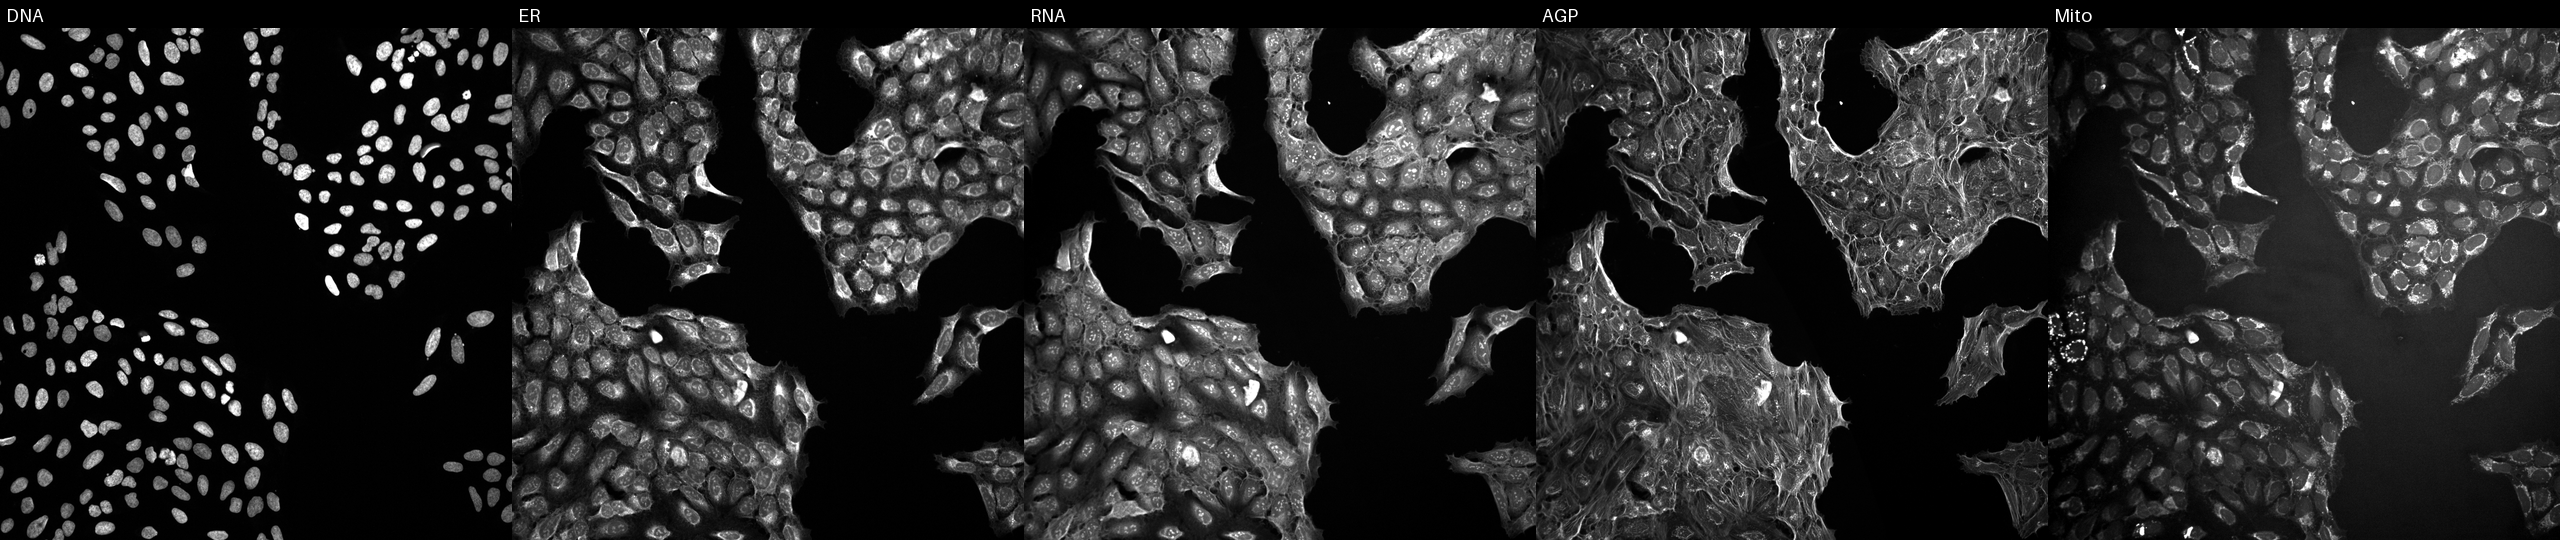
Five-channel Cell Painting image of U2OS cells treated with a small-molecule compound (InChIKey XQQHODUXCYTTDO-UHFFFAOYSA-N) (JUMP id JCP2022_105394). Channels (left→right): DNA (nuclei); ER (endoplasmic reticulum); RNA (nucleoli and cytoplasmic RNA); AGP (actin cytoskeleton, Golgi, and plasma membrane); Mito (mitochondria).